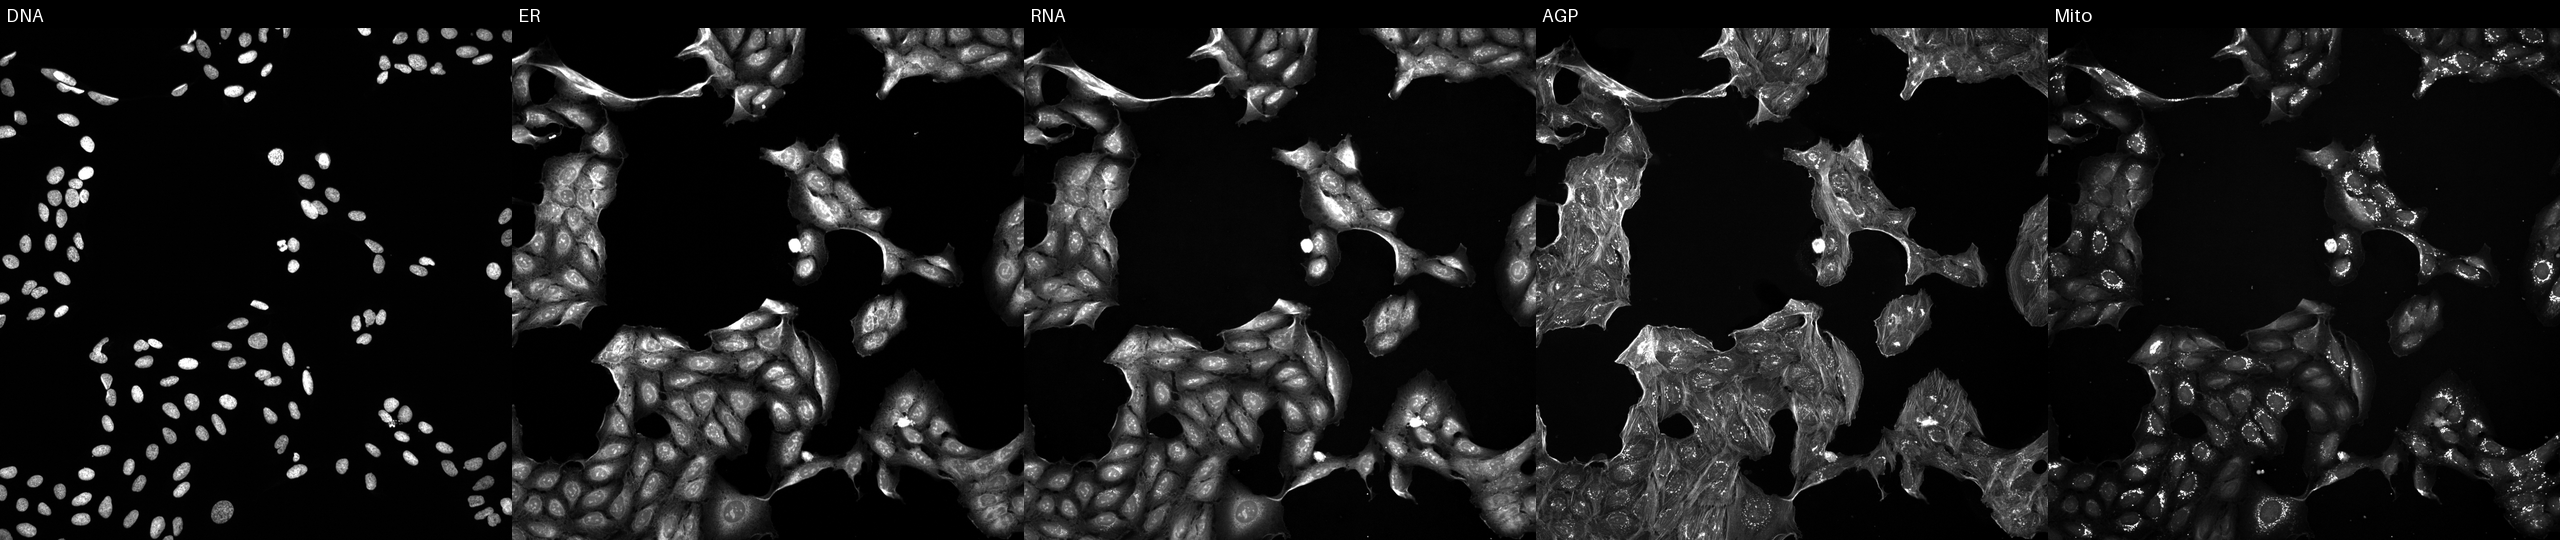
High-content fluorescence microscopy (Cell Painting). Cell line: U2OS. Perturbation: perturbed with a small-molecule compound (InChIKey WGZOTBUYUFBEPZ-UHFFFAOYSA-N). Panels show, left to right, DNA, ER, RNA, AGP, and Mito.